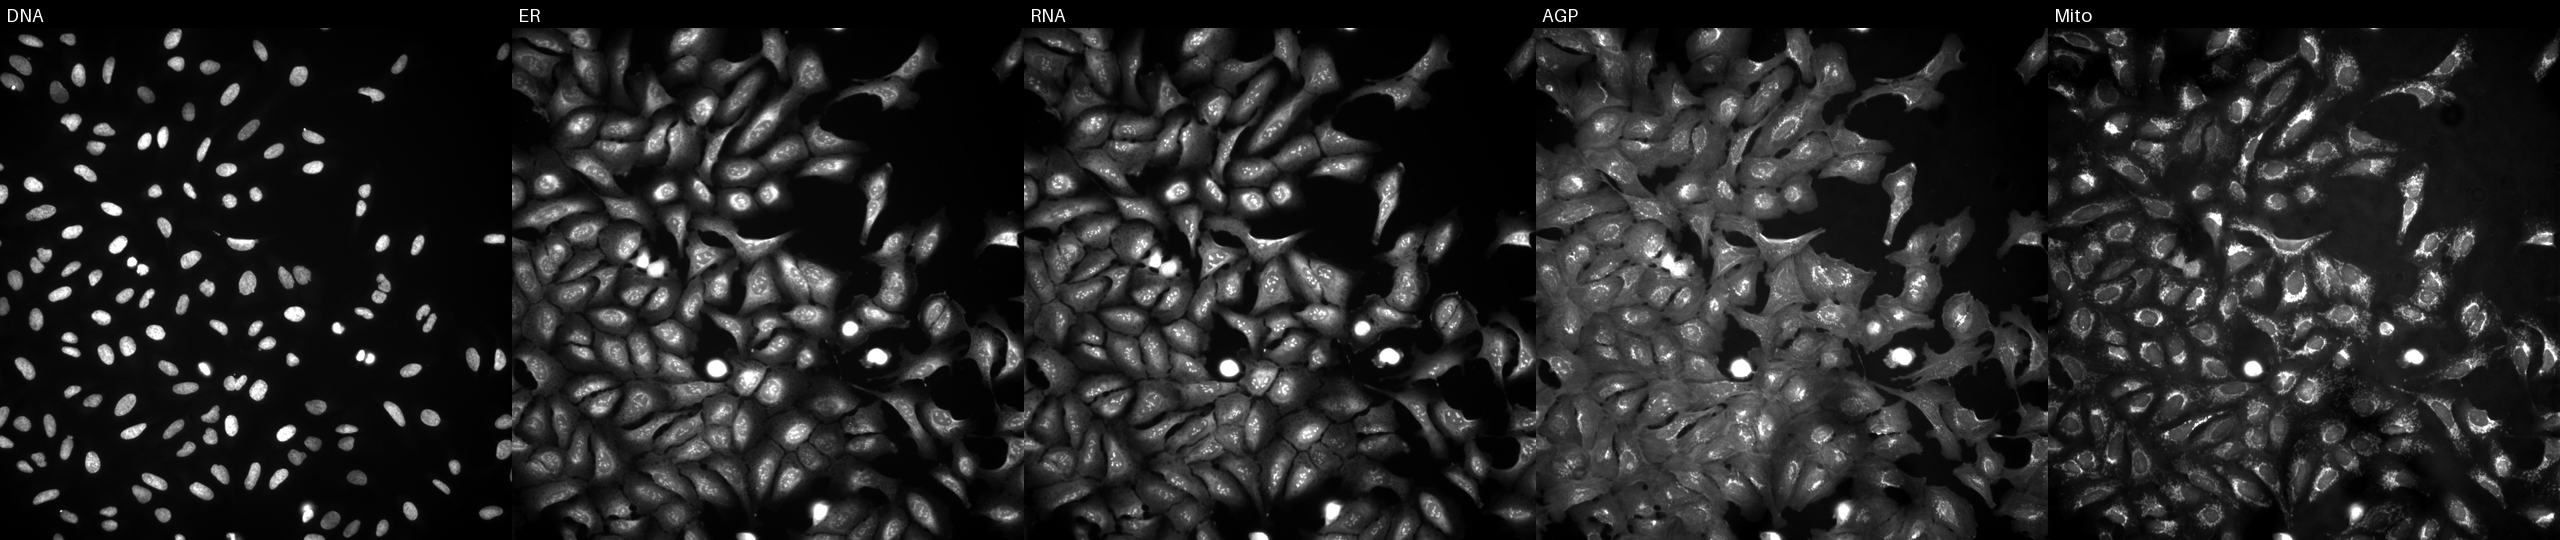
Five-channel Cell Painting image of U2OS cells with TCTN2 overexpressed (ORF). Panels show, left to right, DNA (nuclei); ER (endoplasmic reticulum); RNA (nucleoli and cytoplasmic RNA); AGP (actin cytoskeleton, Golgi, and plasma membrane); Mito (mitochondria). Source 4, plate BR00121543, well E10.